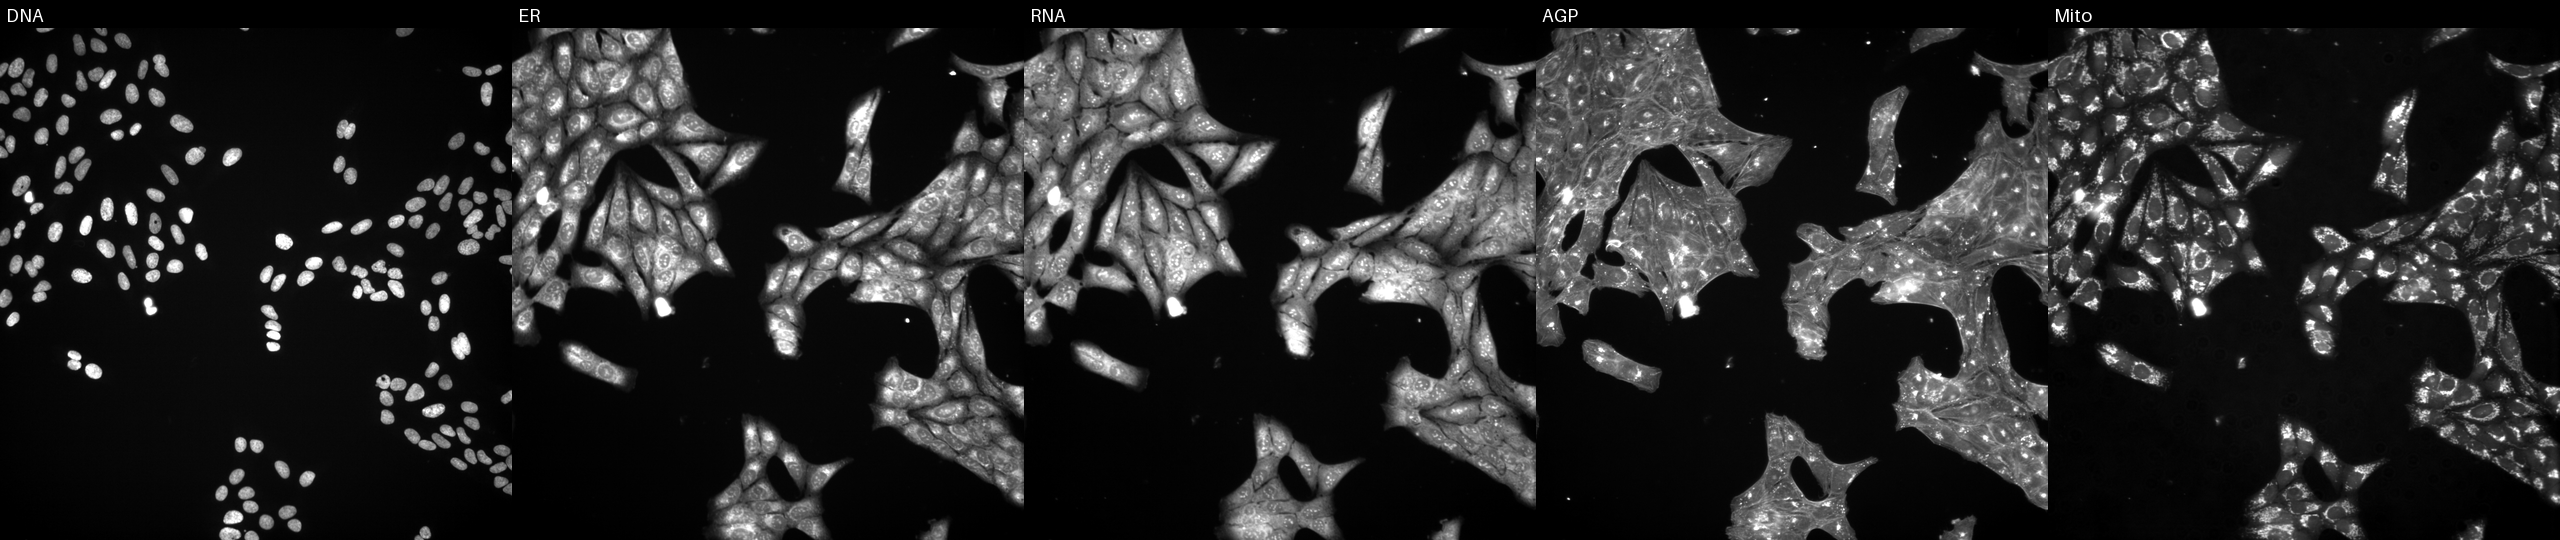
Five-channel Cell Painting image of U2OS cells exposed to a small-molecule compound (InChIKey AECDBHGVIIRMOI-UHFFFAOYSA-N). Channels (left→right): DNA (nuclei); ER (endoplasmic reticulum); RNA (nucleoli and cytoplasmic RNA); AGP (actin cytoskeleton, Golgi, and plasma membrane); Mito (mitochondria).